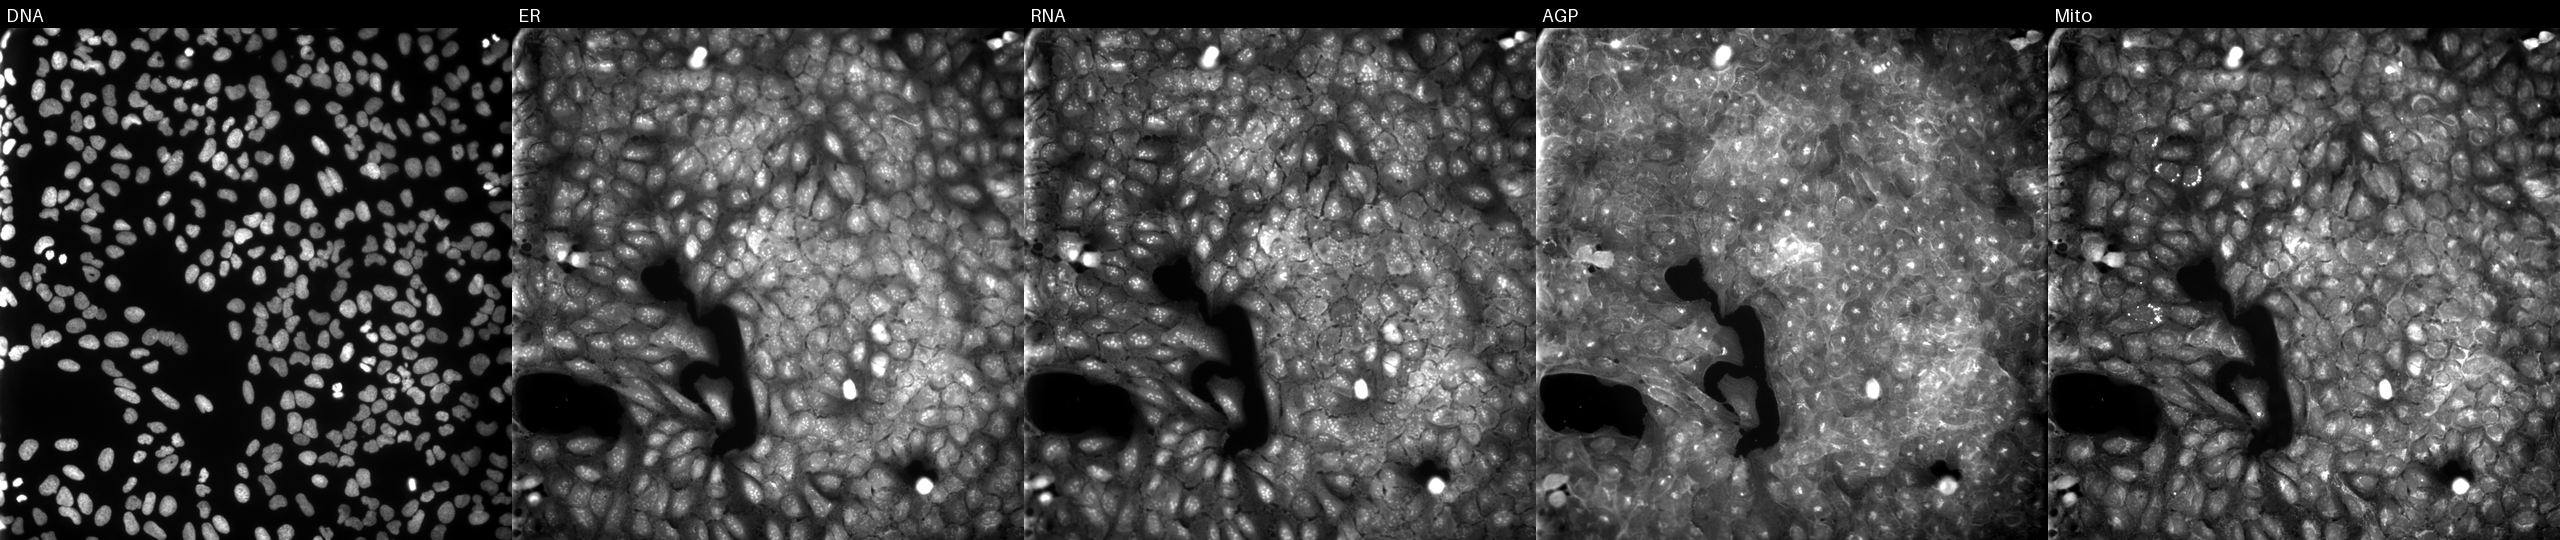
Five-channel Cell Painting image of U2OS cells exposed to a small-molecule compound [SMILES: O=C(NCCCN=C1NS(=O)(=O)c2ccccc21)c1ccncc1] (JUMP id JCP2022_025274). Panels show, left to right, Hoechst 33342, concanavalin A, SYTO 14, phalloidin and WGA, MitoTracker.